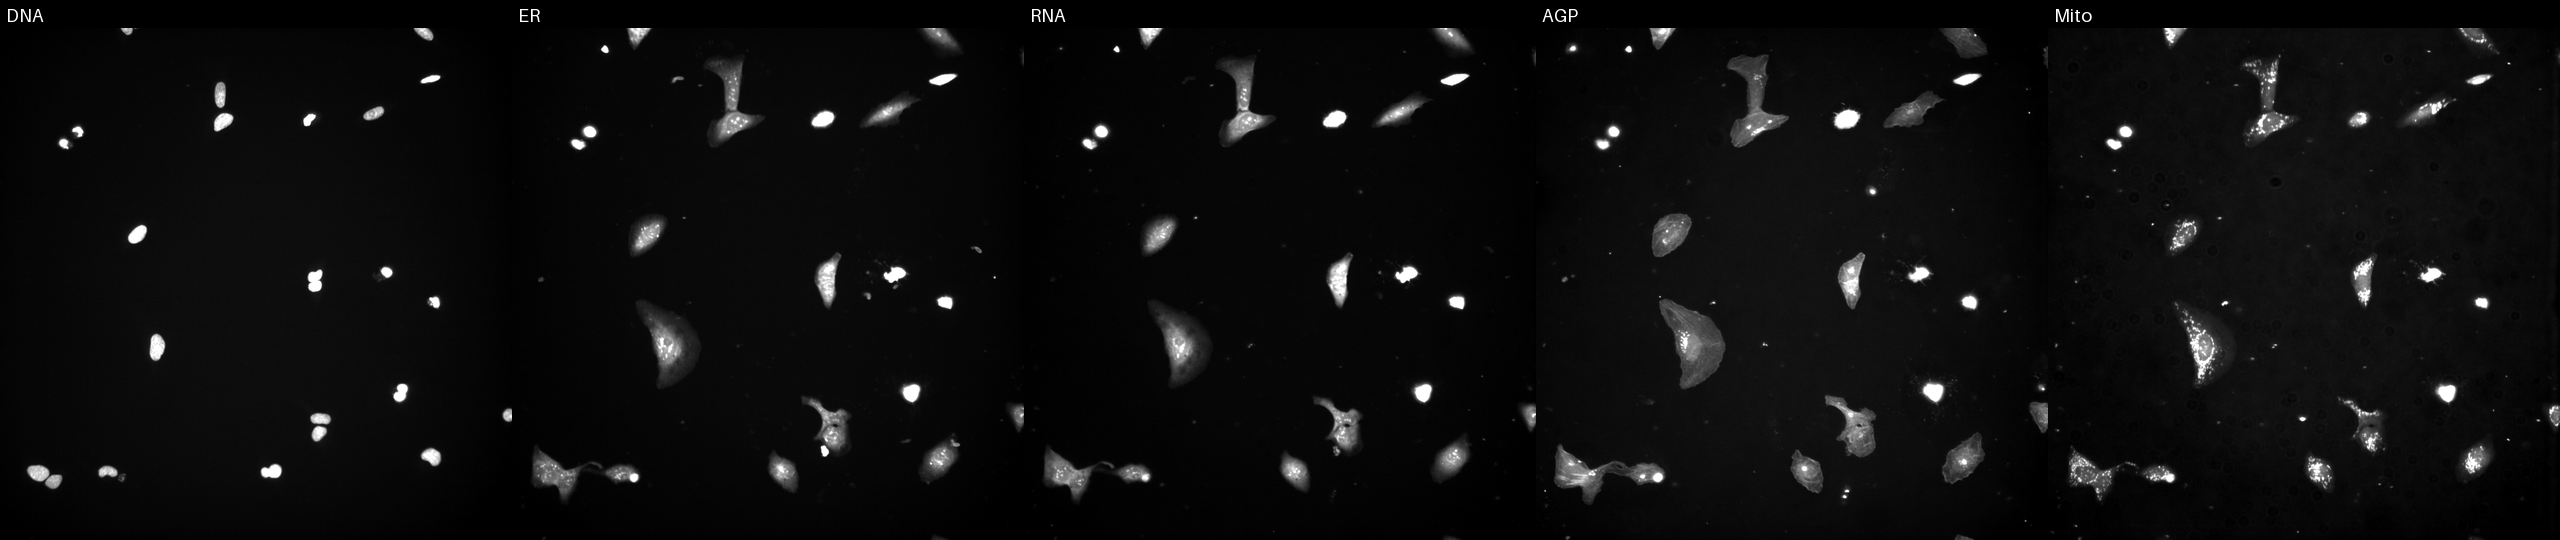
High-content fluorescence microscopy (Cell Painting). Cell line: U2OS. Perturbation: perturbed with a small-molecule compound (InChIKey YKJYKKNCCRKFSL-UHFFFAOYSA-N) [SMILES: COc1ccc(CC2NCC(O)C2OC(C)=O)cc1]. From left to right: DNA (nuclei); ER (endoplasmic reticulum); RNA (nucleoli and cytoplasmic RNA); AGP (actin cytoskeleton, Golgi, and plasma membrane); Mito (mitochondria).